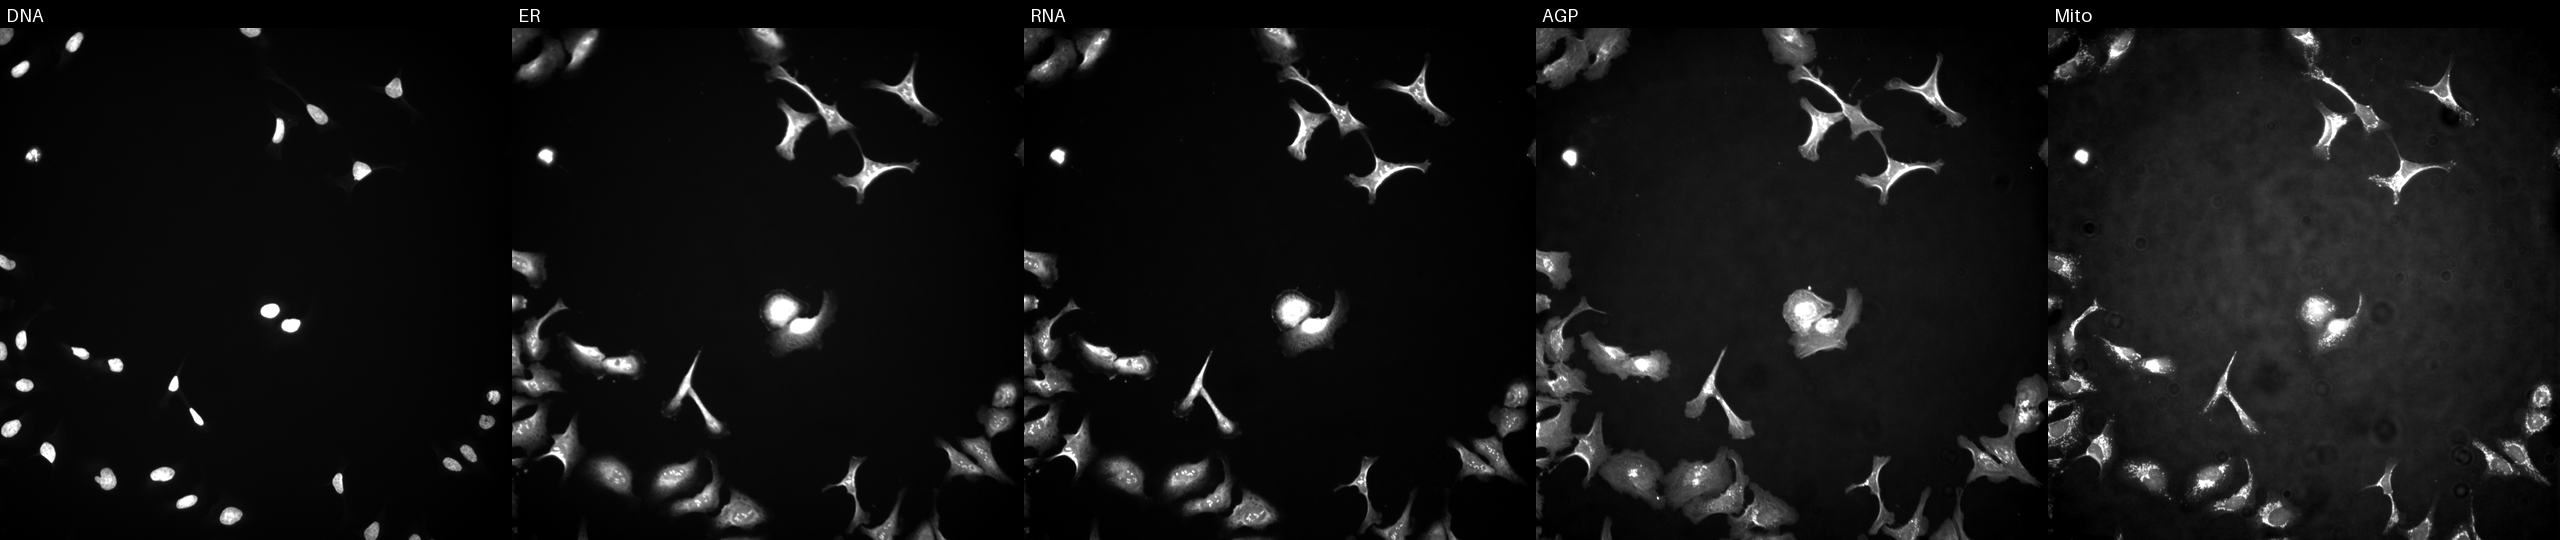
U2OS cells, Cell Painting assay, with DLX4 overexpressed (ORF). The five panels, left to right, show DNA, ER, RNA, AGP, and Mito. Each panel is percentile-stretched 16-bit fluorescence.